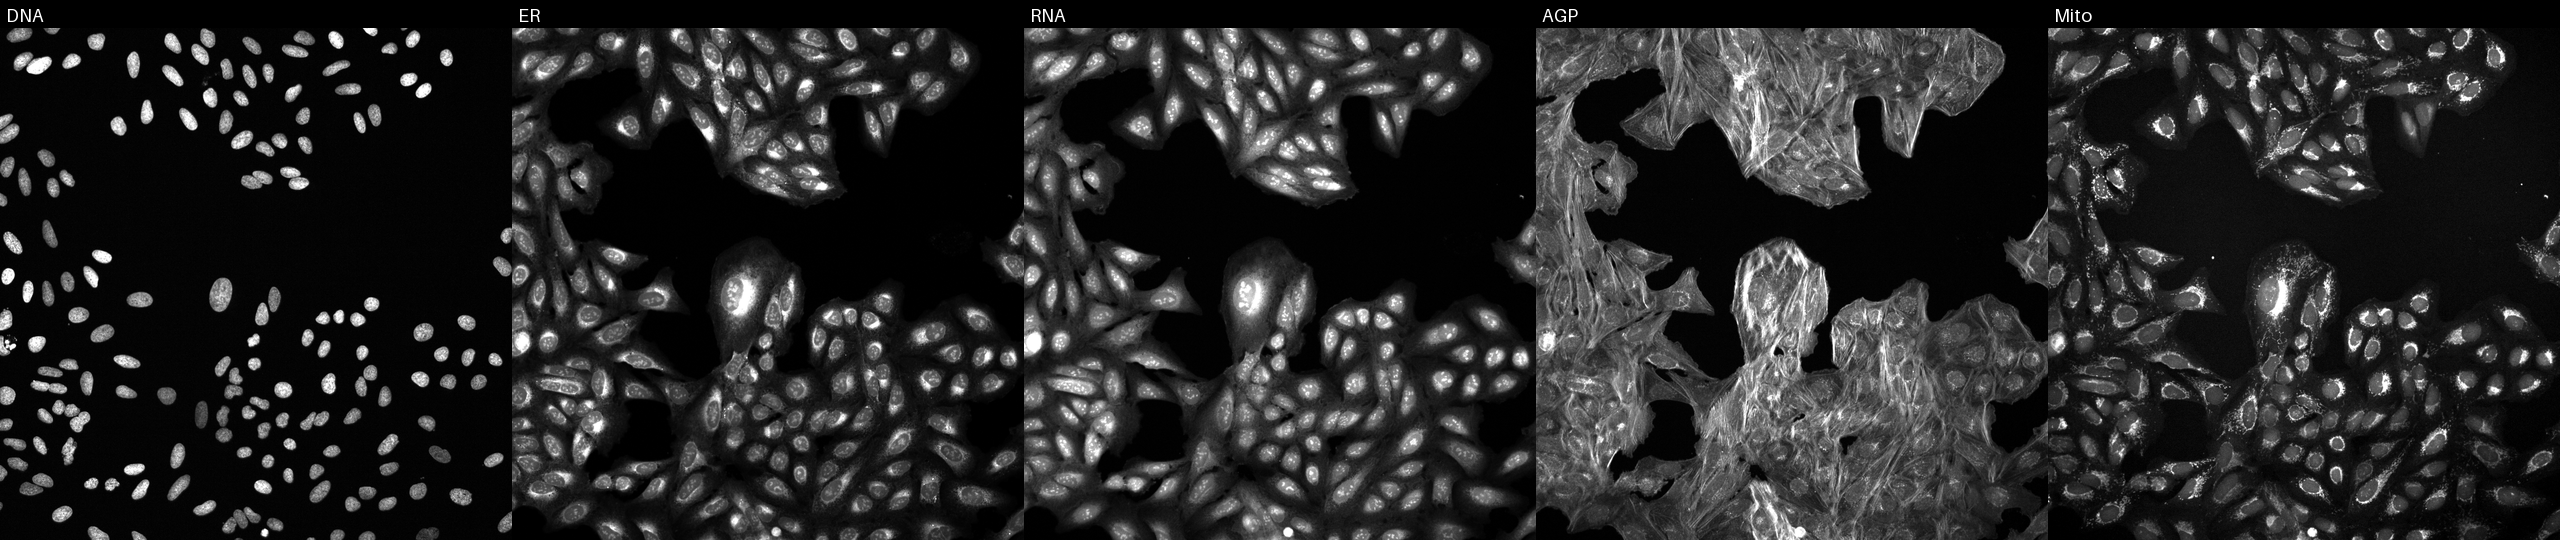
From left to right: DNA (nuclei); ER (endoplasmic reticulum); RNA (nucleoli and cytoplasmic RNA); AGP (actin cytoskeleton, Golgi, and plasma membrane); Mito (mitochondria). U2OS osteosarcoma cells treated with a small-molecule compound (InChIKey PTWRVCBPYBLWRR-UHFFFAOYSA-N). Cell Painting assay, JUMP-CP dataset. Source 6, plate 110000293083, well A05.